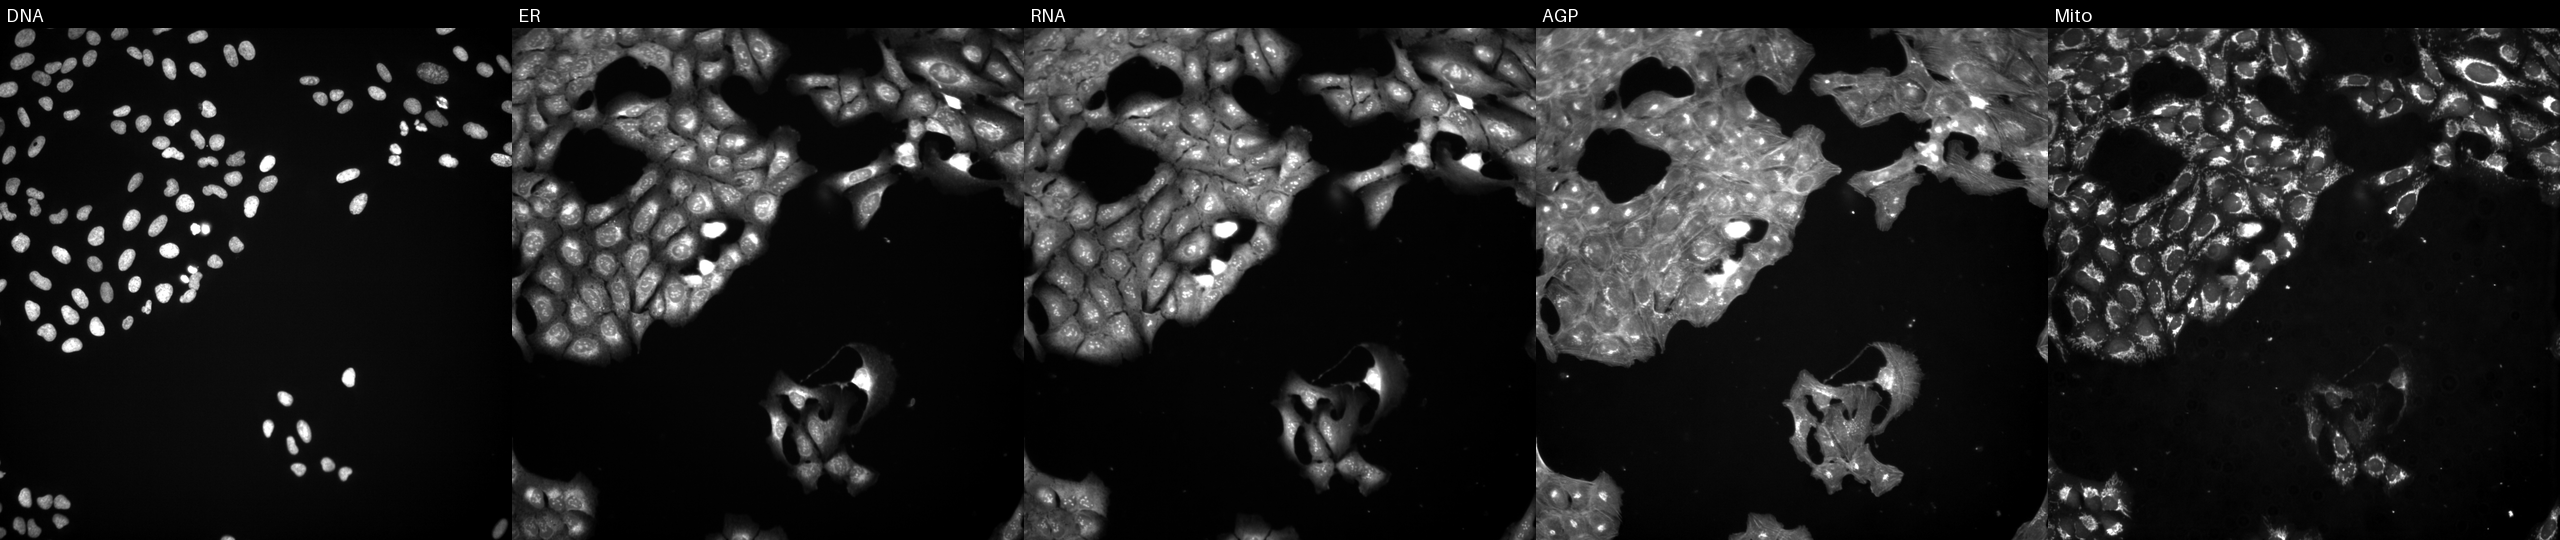
Five-channel Cell Painting image of U2OS cells exposed to a small-molecule compound (JUMP id JCP2022_056392). Panels show, left to right, DNA (nuclei); ER (endoplasmic reticulum); RNA (nucleoli and cytoplasmic RNA); AGP (actin cytoskeleton, Golgi, and plasma membrane); Mito (mitochondria).